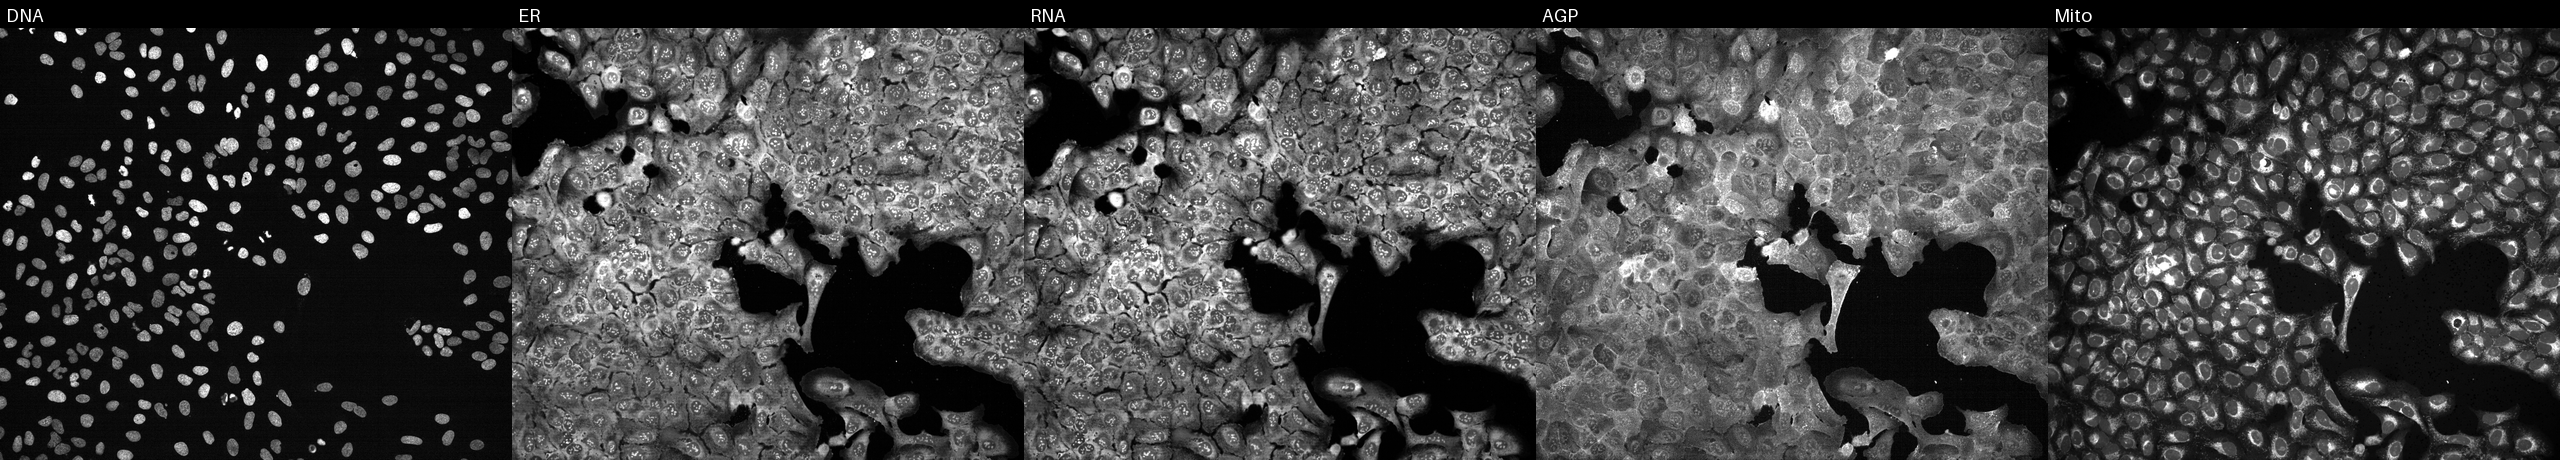
Five-channel Cell Painting image of U2OS cells with SLC17A6 knocked out by CRISPR (JUMP id JCP2022_806398). The five panels, left to right, show DNA (nuclei); ER (endoplasmic reticulum); RNA (nucleoli and cytoplasmic RNA); AGP (actin cytoskeleton, Golgi, and plasma membrane); Mito (mitochondria). Source 13, plate CP-CC9-R2-02, well K13.